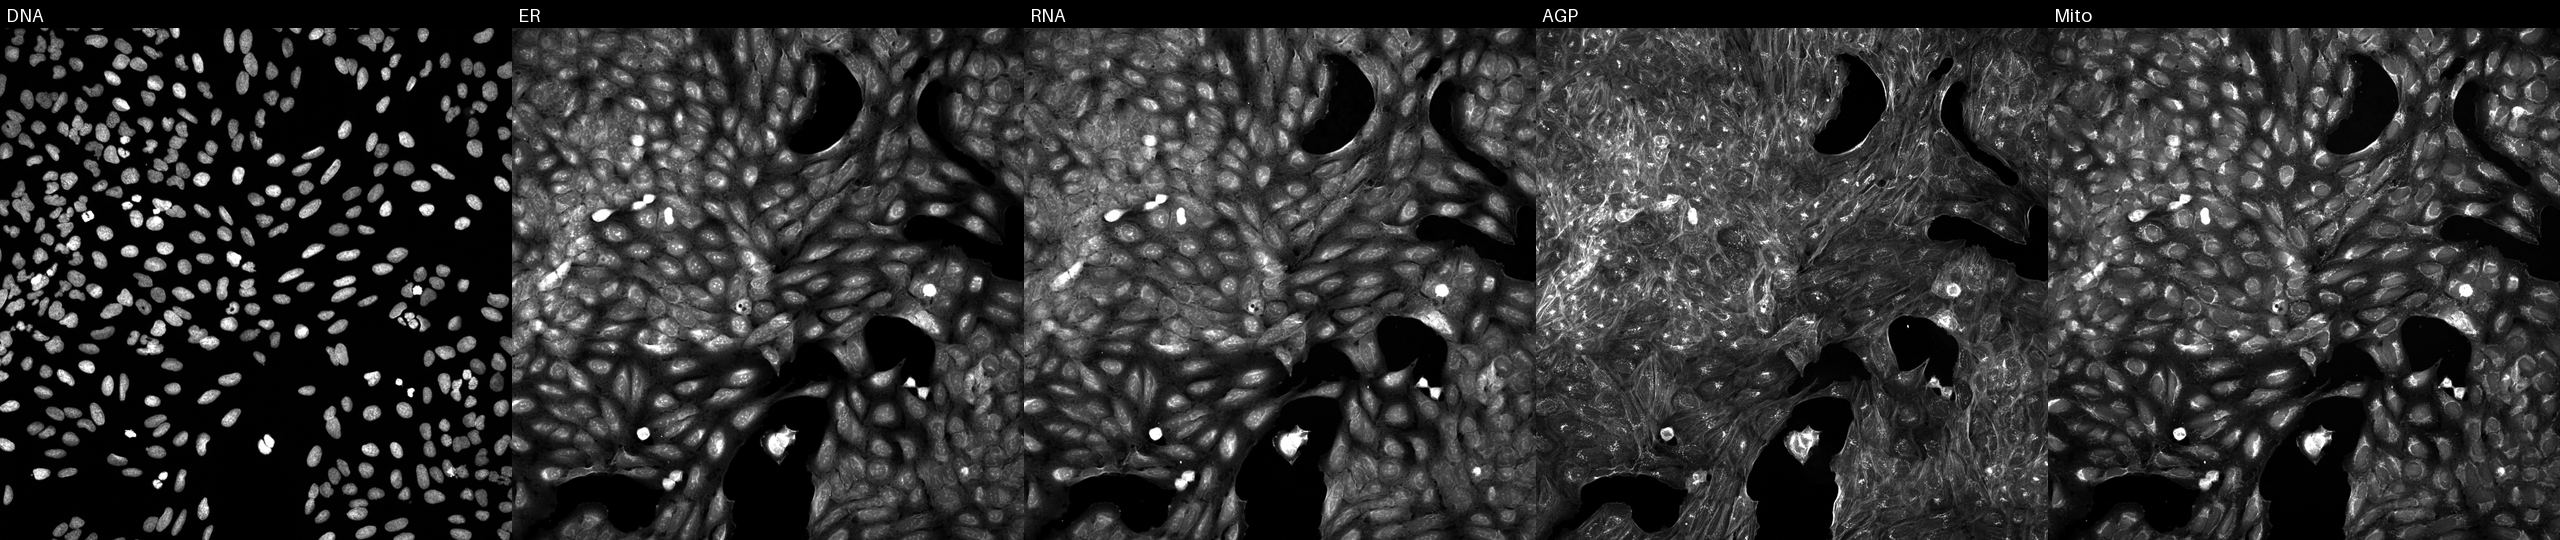
This image strip shows the five Cell Painting channels for a single field of U2OS cells exposed to a small-molecule compound (InChIKey OLHPEJSKTPHTRJ-UHFFFAOYSA-N). Channels (left→right): DNA, ER, RNA, AGP, and Mito. Source 5, plate APTJUM106, well M12.